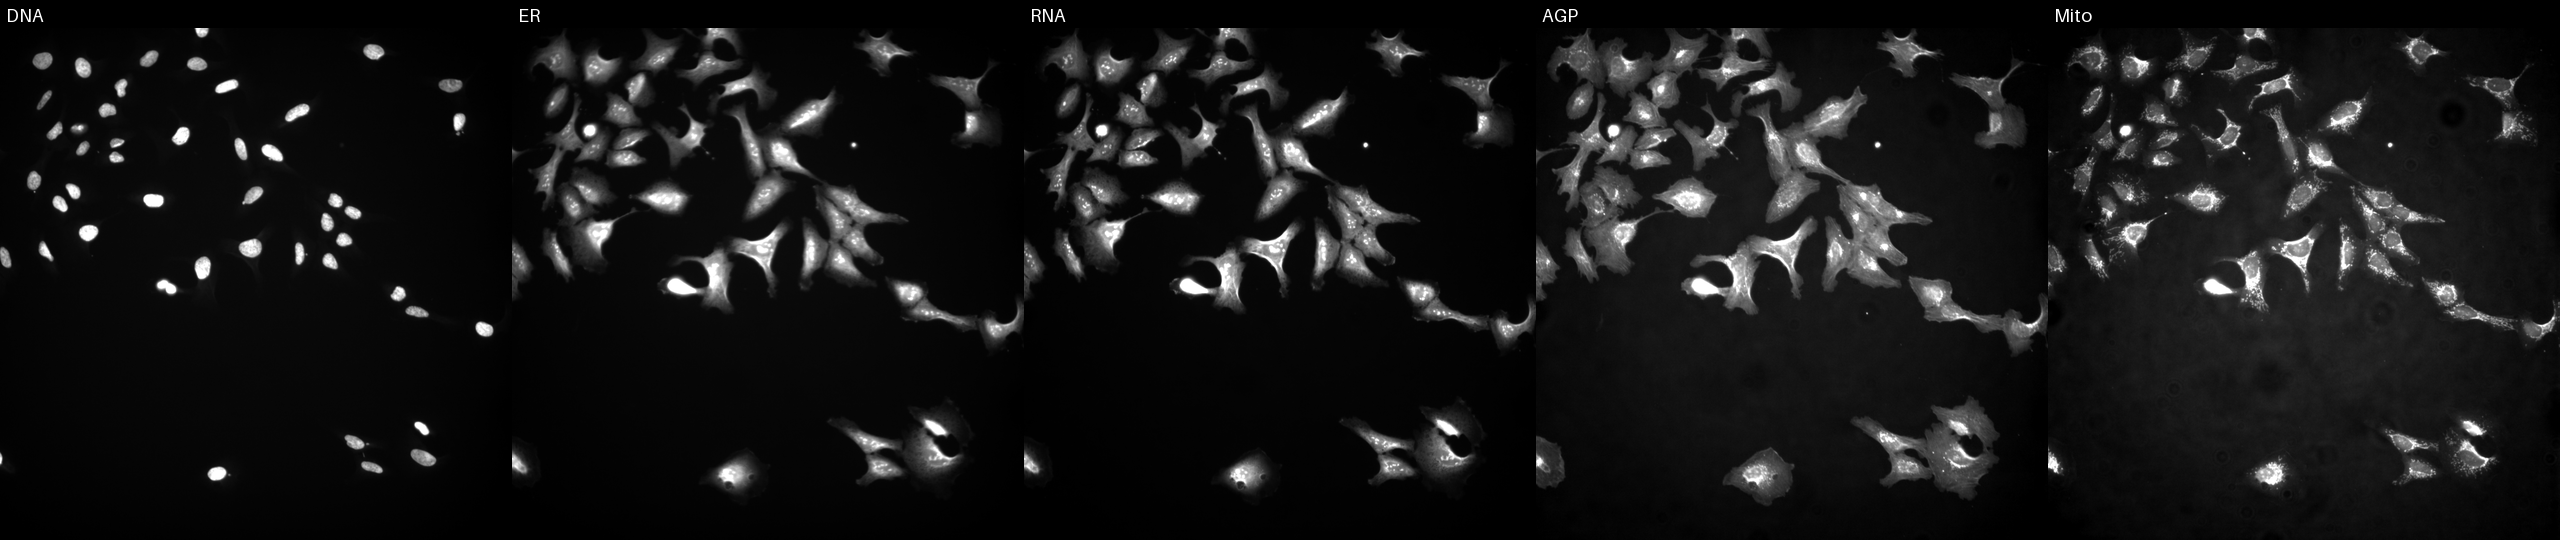
JUMP Cell Painting — ORF plate. U2OS cells with CERS3 overexpressed (ORF) (JUMP id JCP2022_915083). Channels (left→right): DNA, ER, RNA, AGP, and Mito.